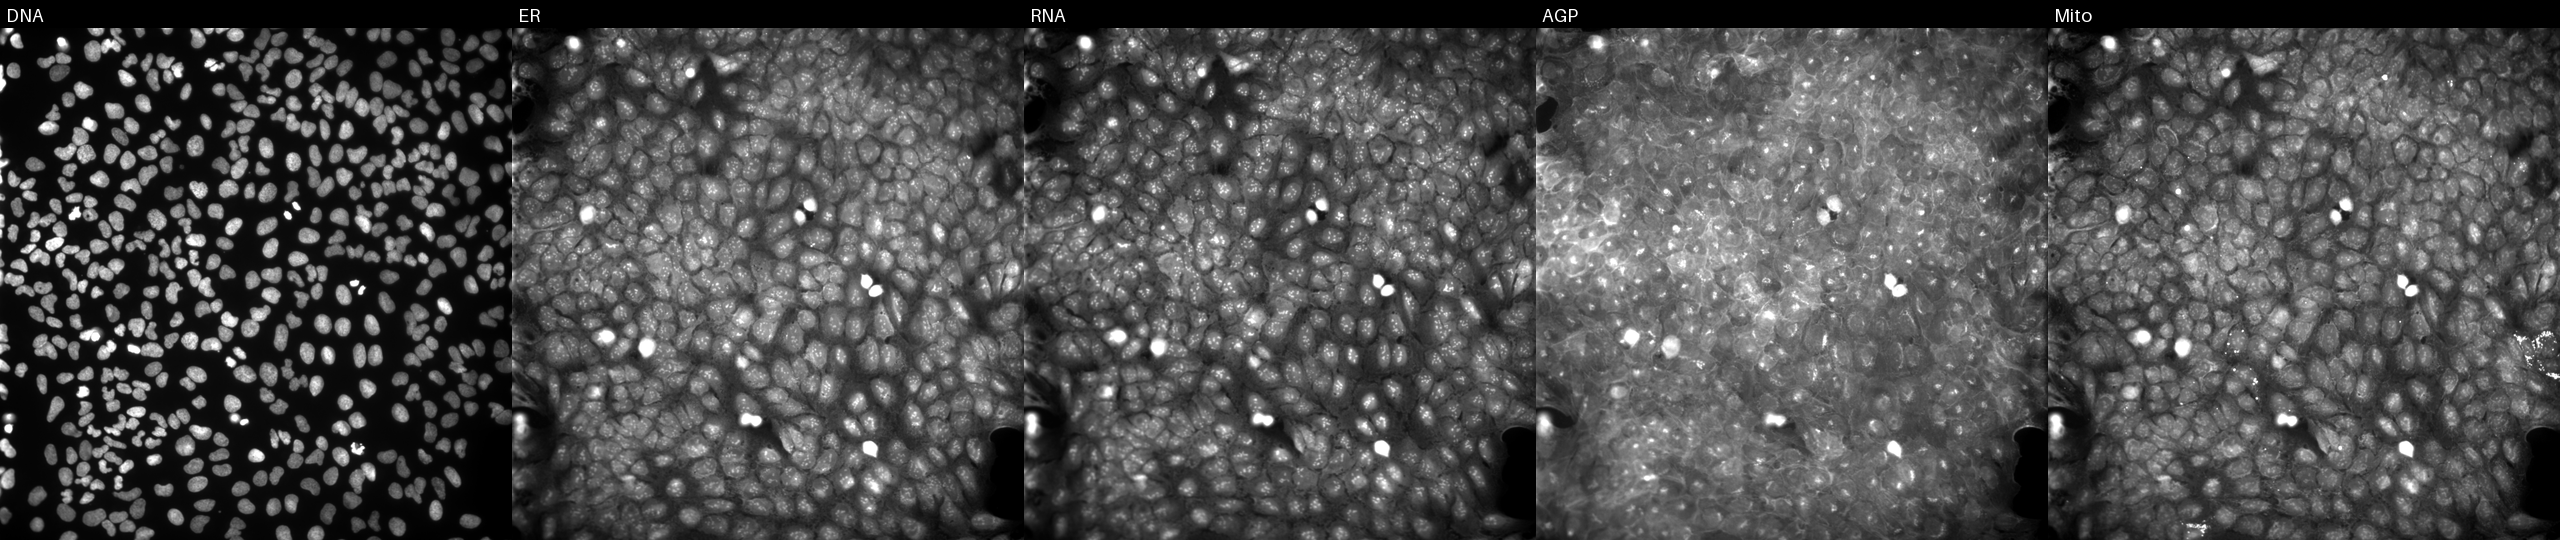
U2OS cells, Cell Painting assay, perturbed with a small-molecule compound (InChIKey WCIVOCKEAKOYBX-UHFFFAOYSA-N). Channels (left→right): Hoechst 33342, concanavalin A, SYTO 14, phalloidin and WGA, MitoTracker. Each panel is percentile-stretched 16-bit fluorescence. Source 9, plate GR00003382, well U16.